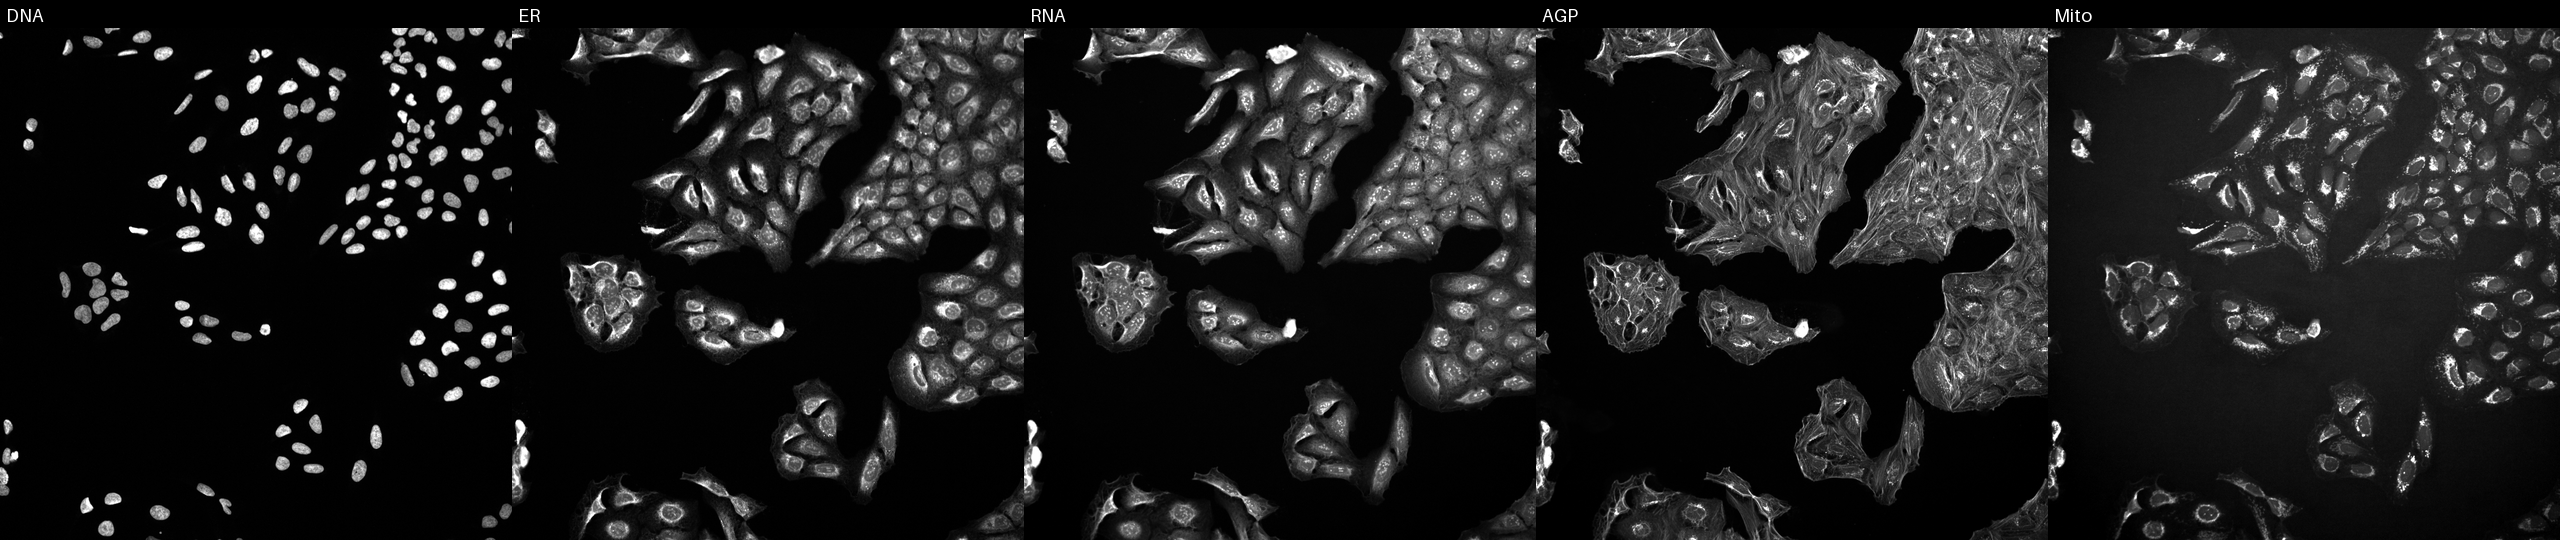
This image strip shows the five Cell Painting channels for a single field of U2OS cells untreated (empty-well control). Channels (left→right): Hoechst 33342, concanavalin A, SYTO 14, phalloidin and WGA, MitoTracker. Source 10, plate Dest210531-152324, well E05.